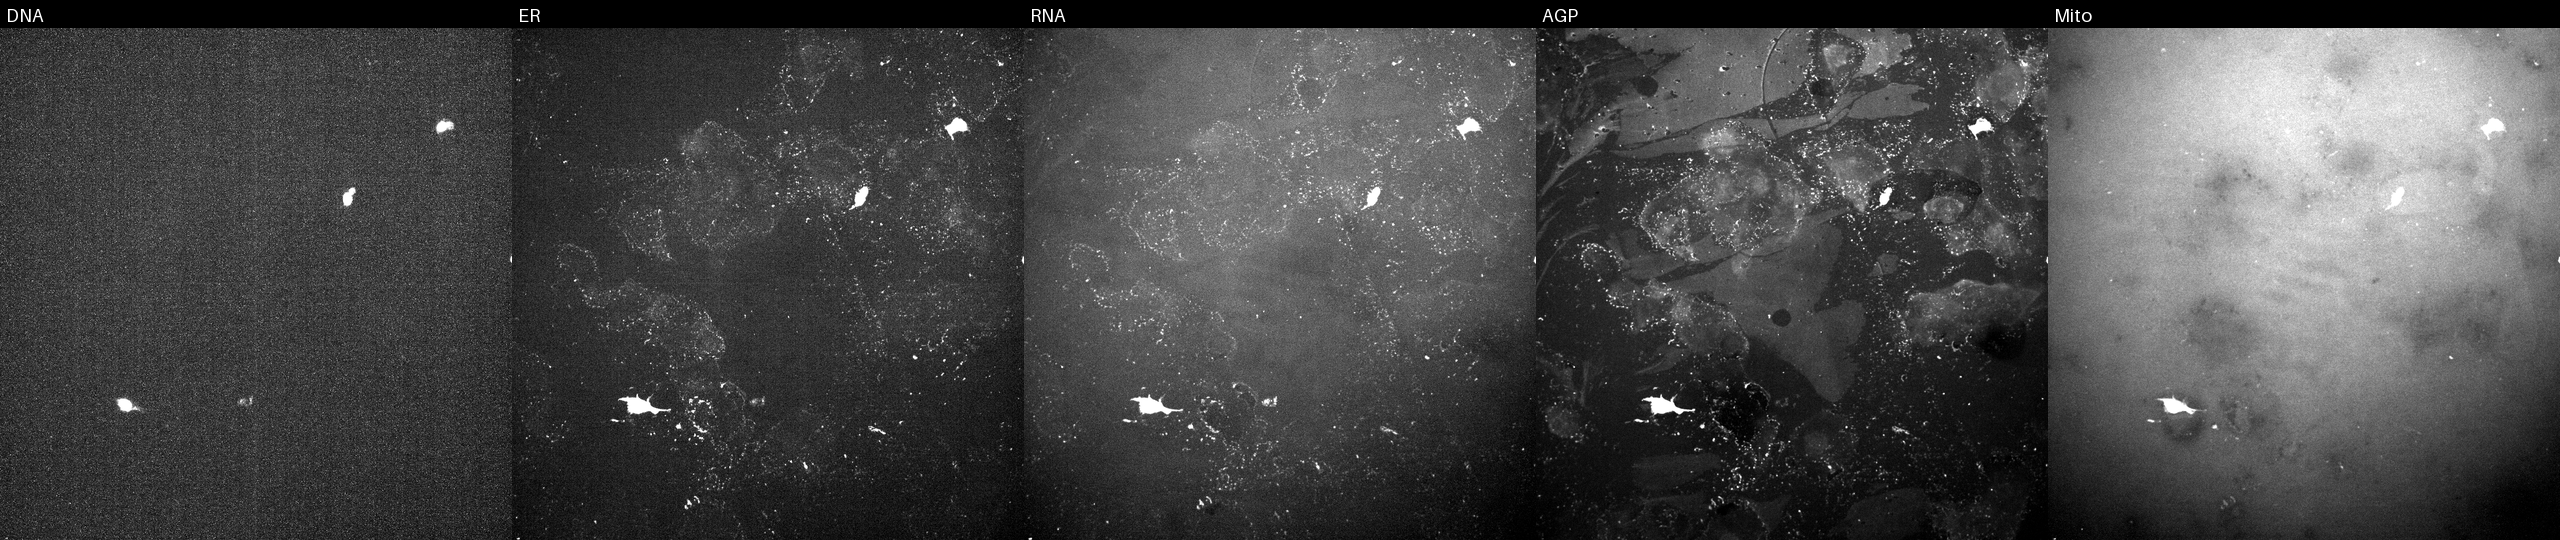
Five-channel Cell Painting image of U2OS cells treated with a small-molecule compound [SMILES: Cc1ccc(N=C2CC(=O)c3sc(C)nc3C2=O)cc1] (JUMP id JCP2022_009867). Panels show, left to right, DNA (nuclei); ER (endoplasmic reticulum); RNA (nucleoli and cytoplasmic RNA); AGP (actin cytoskeleton, Golgi, and plasma membrane); Mito (mitochondria).